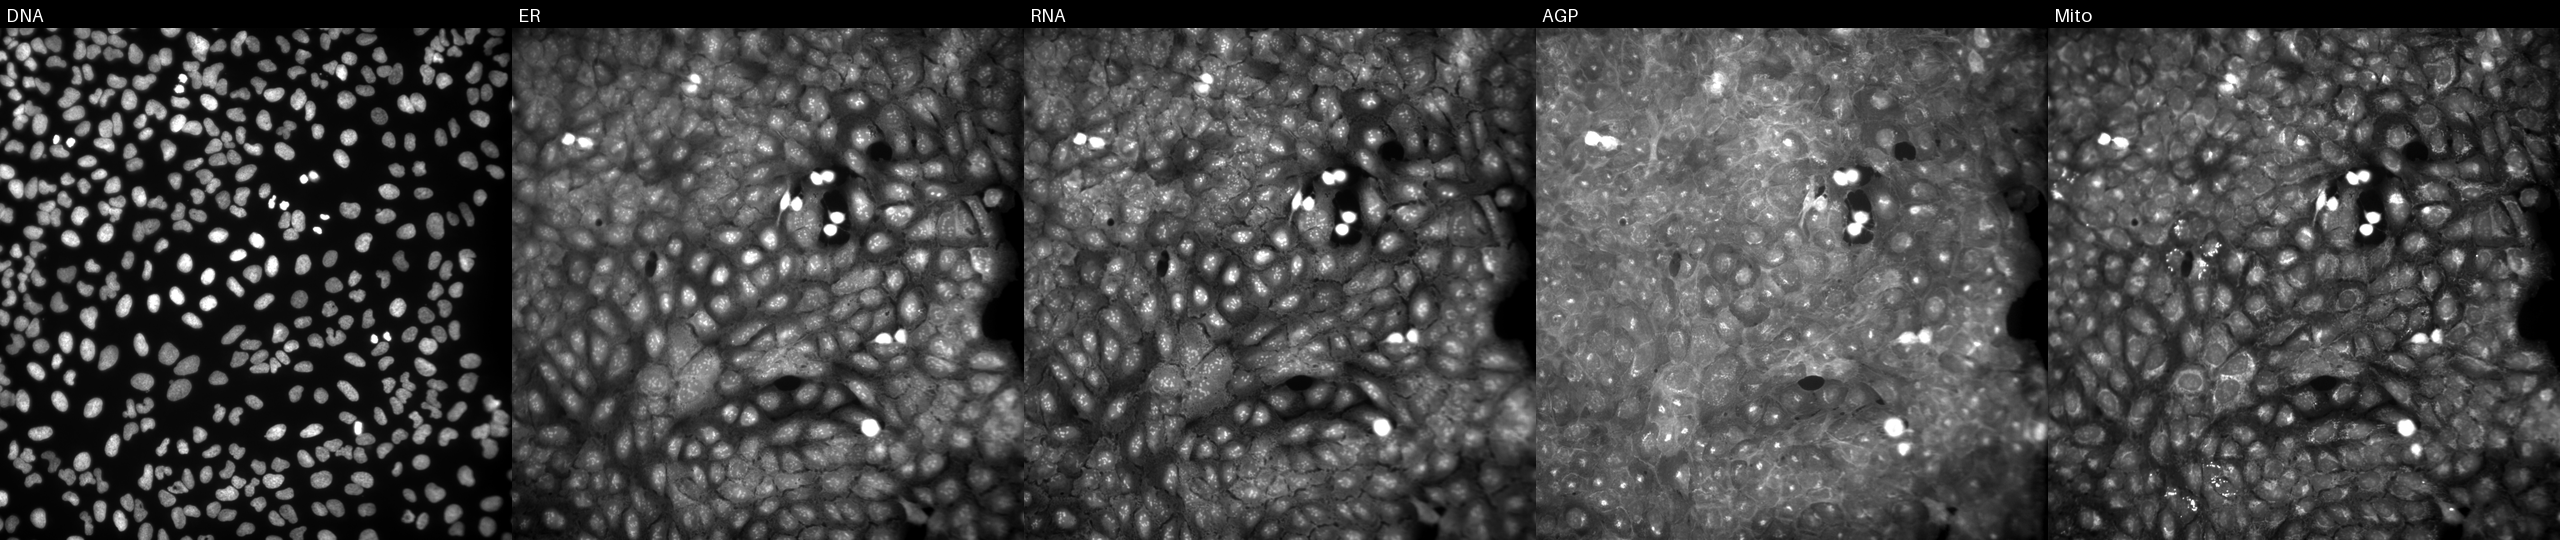
High-content fluorescence microscopy (Cell Painting). Cell line: U2OS. Perturbation: treated with a small-molecule compound (InChIKey XRUQMWDWJSLPKU-UHFFFAOYSA-N) (JUMP id JCP2022_105617). The five panels, left to right, show Hoechst 33342, concanavalin A, SYTO 14, phalloidin and WGA, MitoTracker.